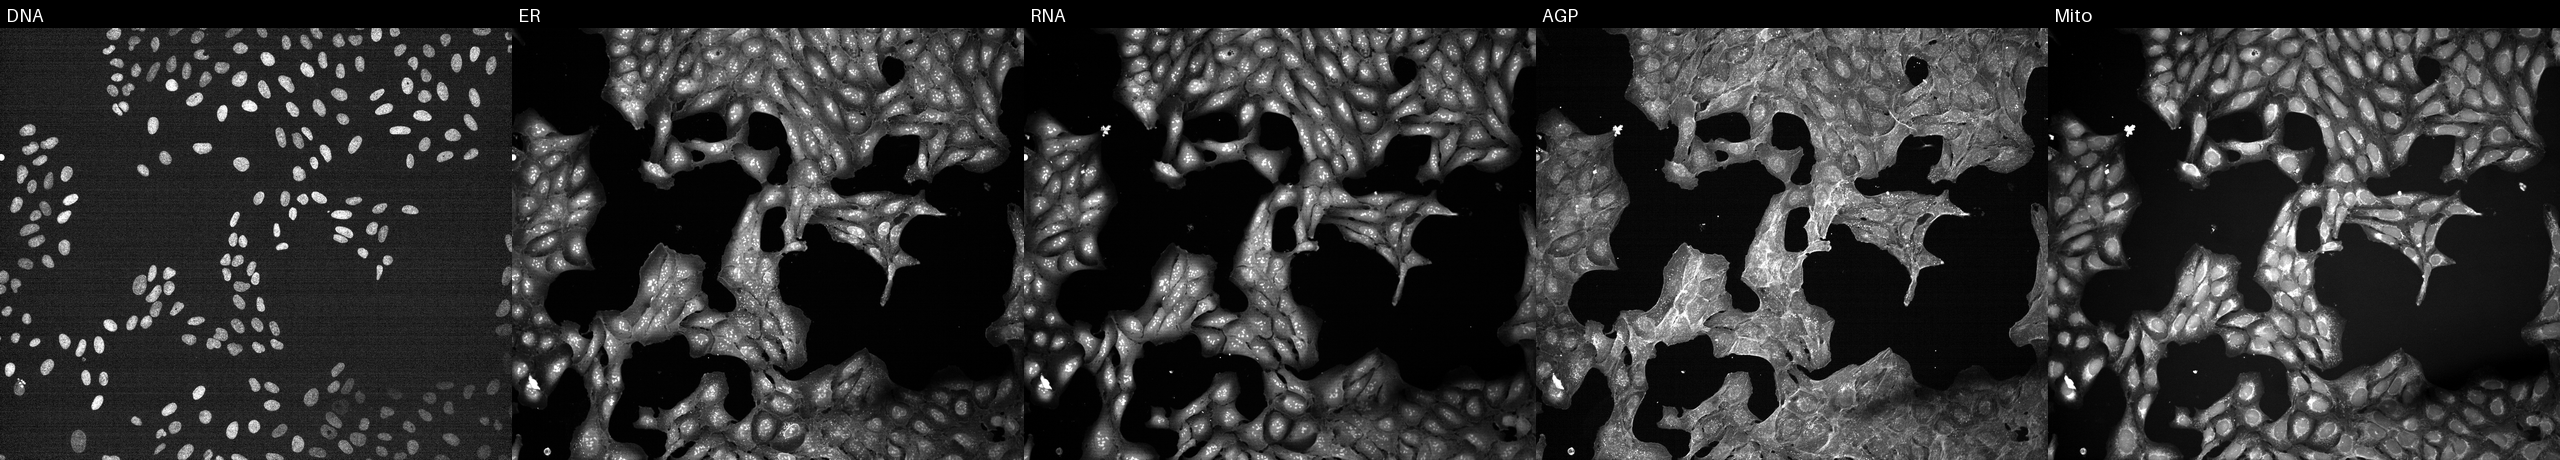
The five panels, left to right, show Hoechst 33342, concanavalin A, SYTO 14, phalloidin and WGA, MitoTracker. U2OS osteosarcoma cells exposed to a small-molecule compound (InChIKey JUUFBMODXQKSTD-UHFFFAOYSA-N) (JUMP id JCP2022_042261). Cell Painting assay, JUMP-CP dataset. Source 7, plate CP1-SC1-25, well A23.